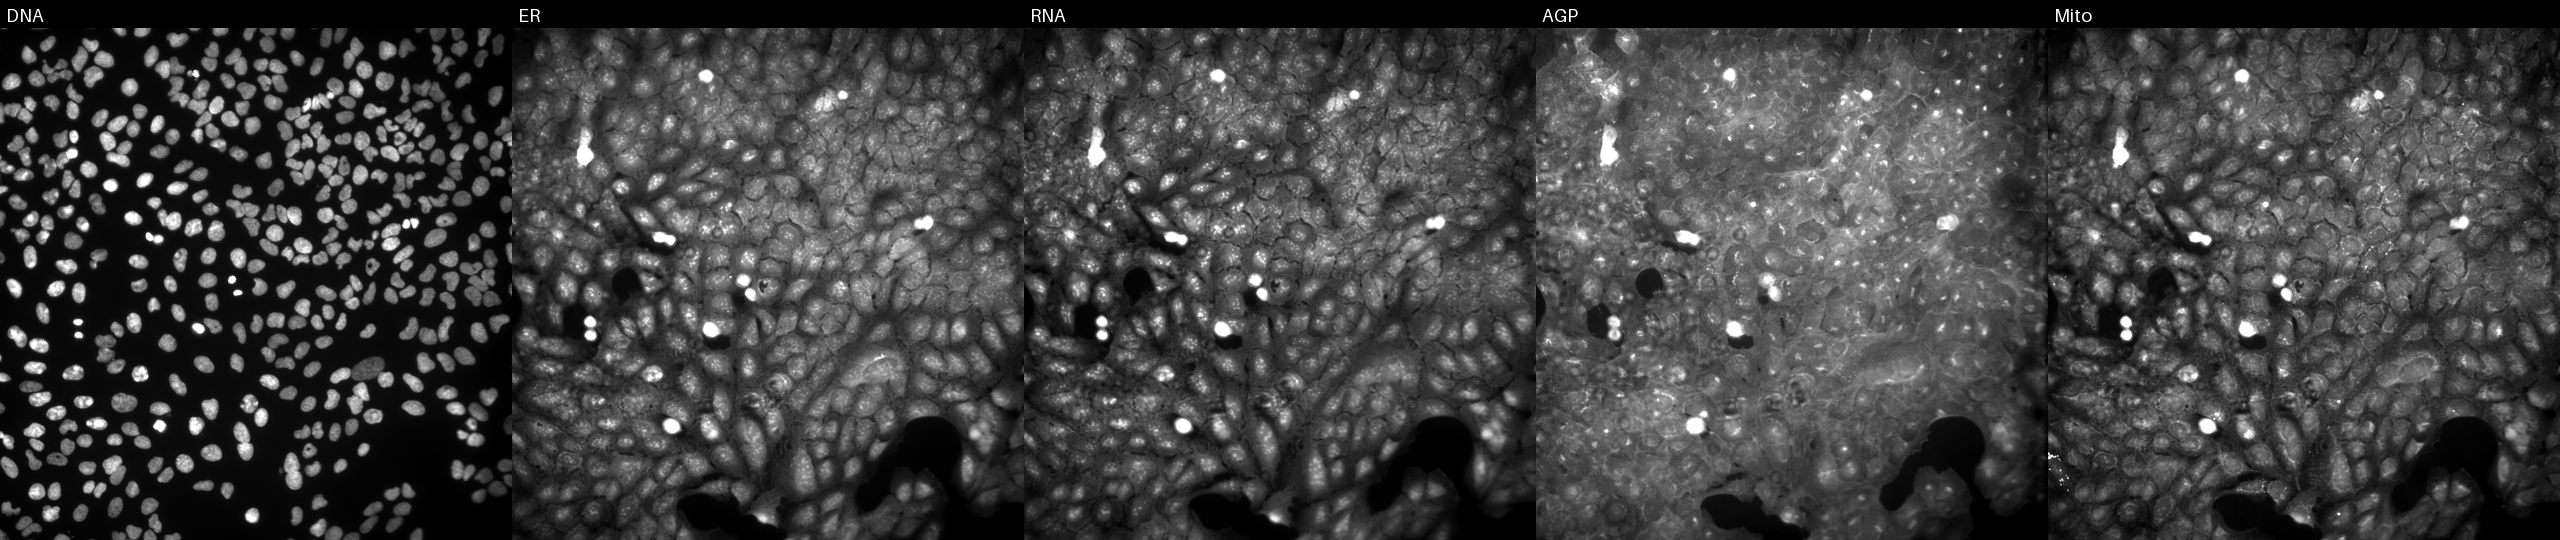
Channels (left→right): Hoechst 33342, concanavalin A, SYTO 14, phalloidin and WGA, MitoTracker. U2OS osteosarcoma cells perturbed with a small-molecule compound (InChIKey YMOCUVYPANPNFT-UHFFFAOYSA-N) (JUMP id JCP2022_109423). Cell Painting assay, JUMP-CP dataset.